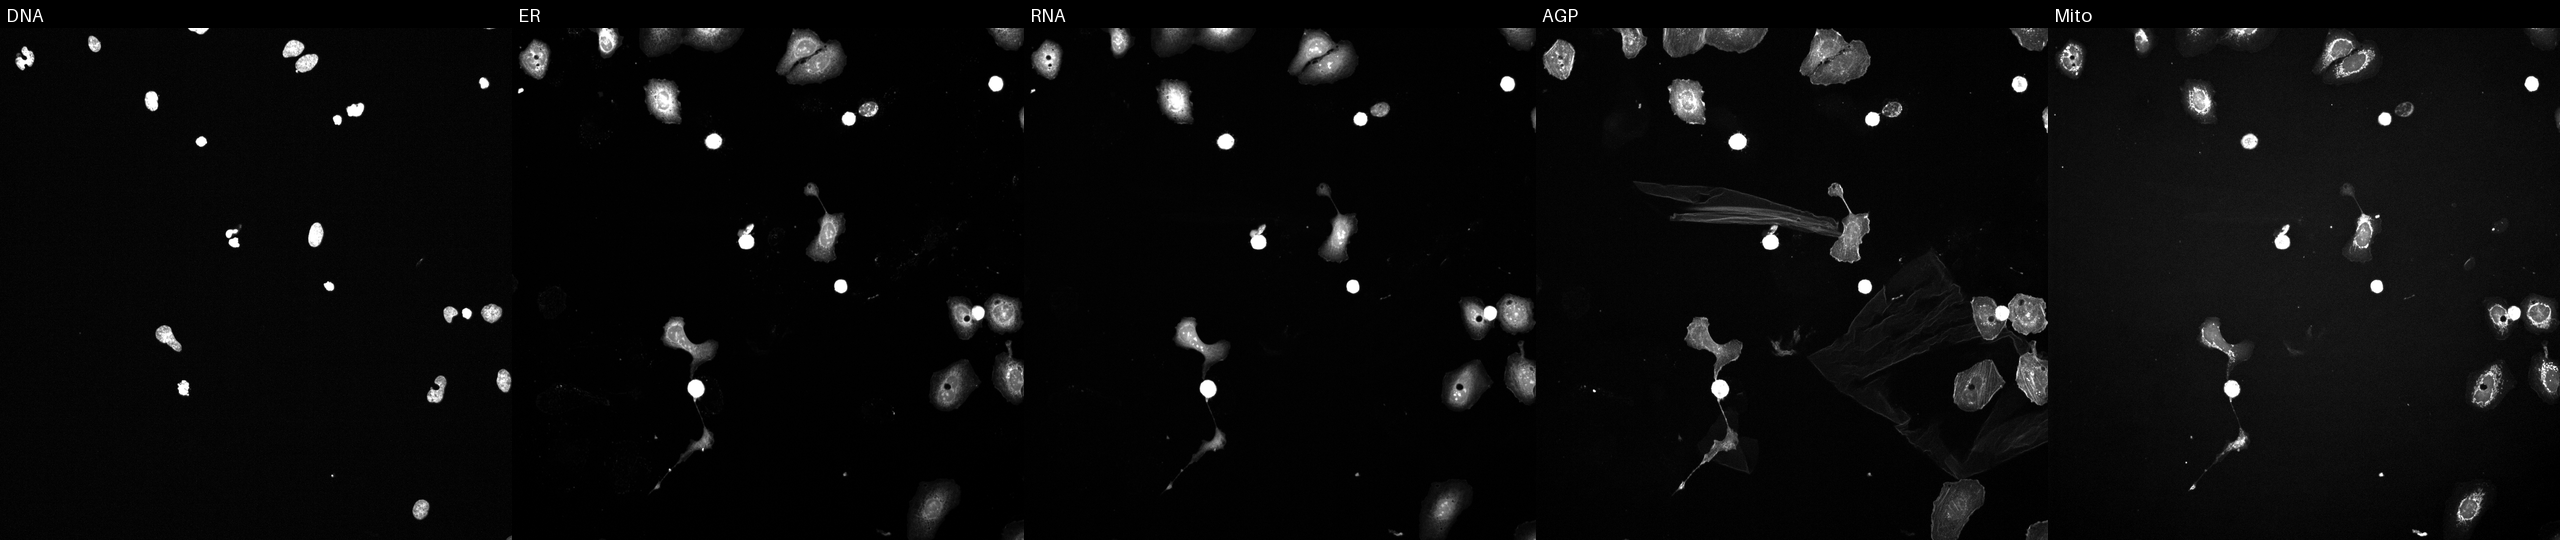
High-content fluorescence microscopy (Cell Painting). Cell line: U2OS. Perturbation: treated with a small-molecule compound (InChIKey CWHUFRVAEUJCEF-UHFFFAOYSA-N) (JUMP id JCP2022_013856). The five panels, left to right, show DNA, ER, RNA, AGP, and Mito.